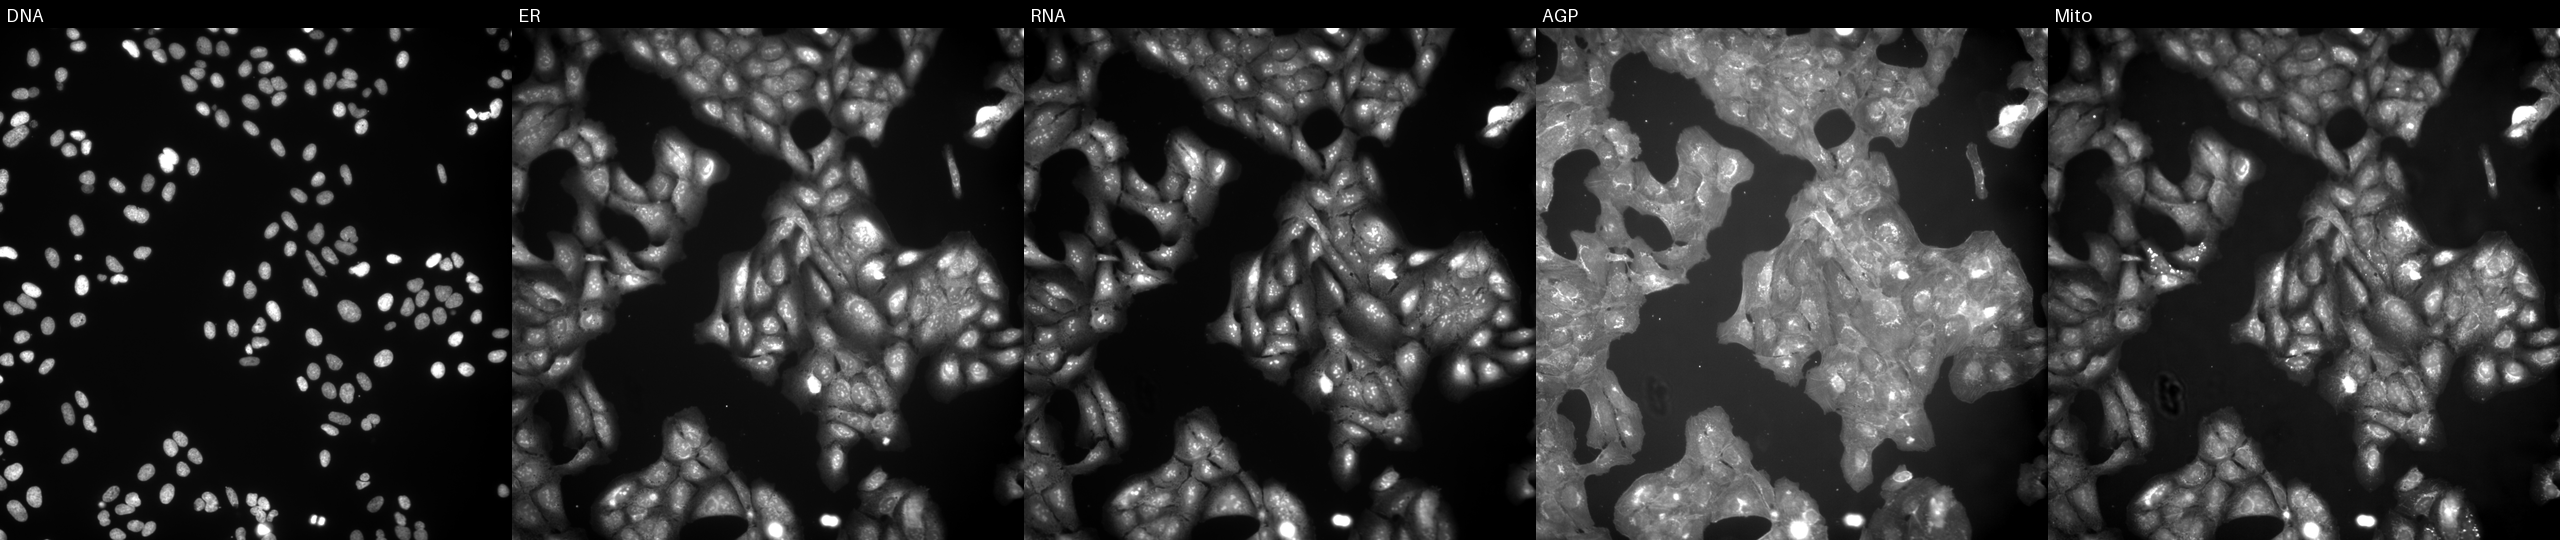
JUMP Cell Painting — COMPOUND plate. U2OS cells perturbed with a small-molecule compound (InChIKey SNHBDICPEUWKFO-UHFFFAOYSA-N) (JUMP id JCP2022_084353). Panels show, left to right, DNA, ER, RNA, AGP, and Mito. Source 9, plate GR00003381, well T34.